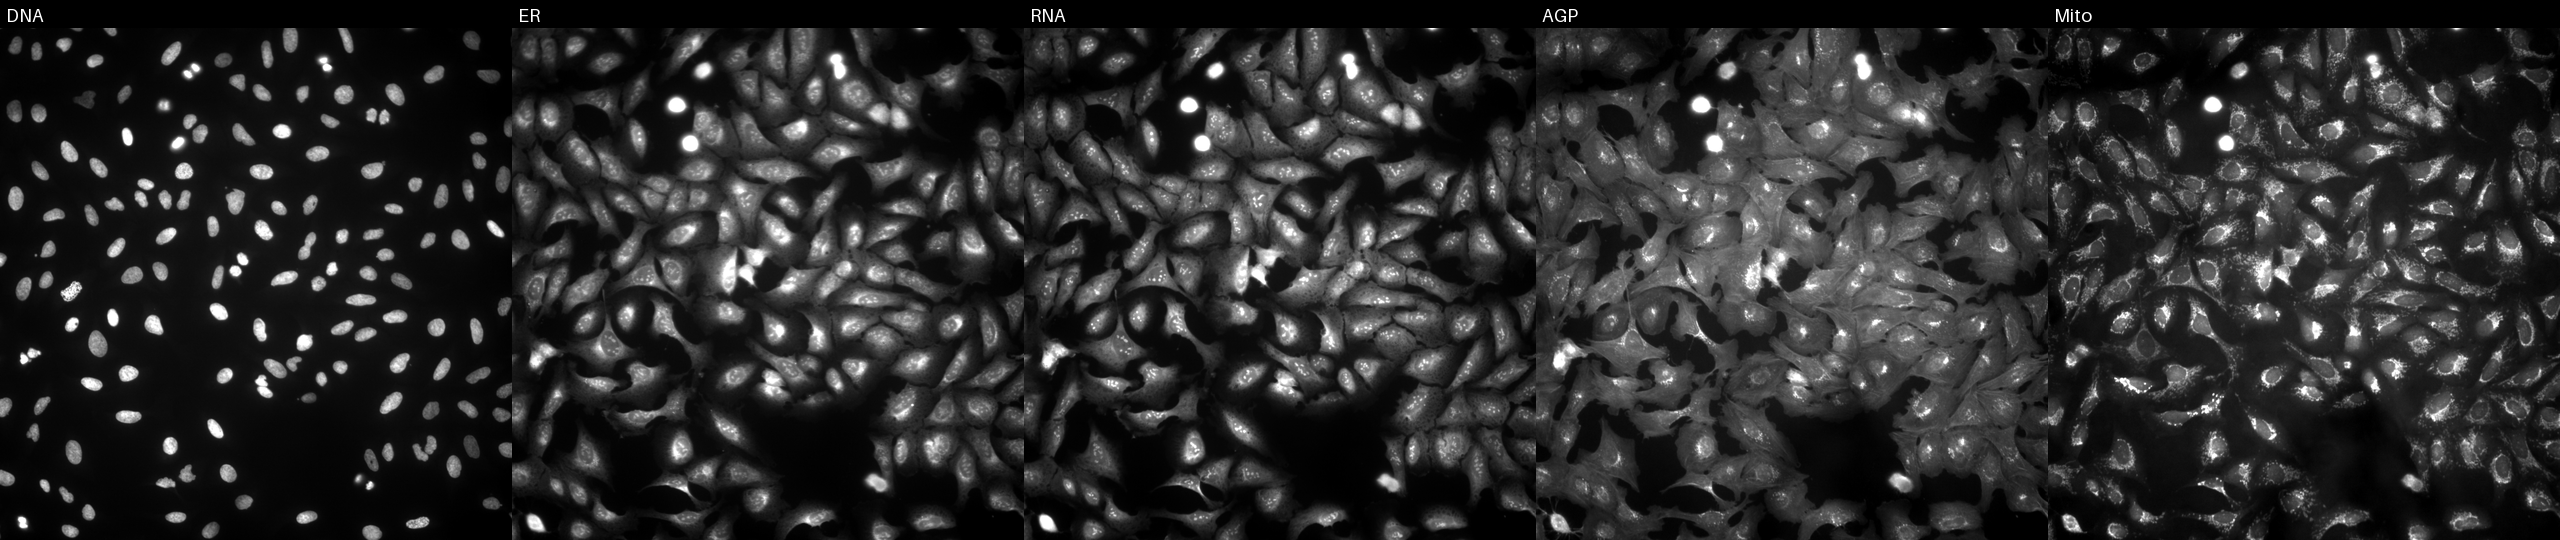
U2OS cells, Cell Painting assay, transduced with an ORF construct for CDKL3 (JUMP id JCP2022_903062). The five panels, left to right, show Hoechst 33342, concanavalin A, SYTO 14, phalloidin and WGA, MitoTracker. Each panel is percentile-stretched 16-bit fluorescence.